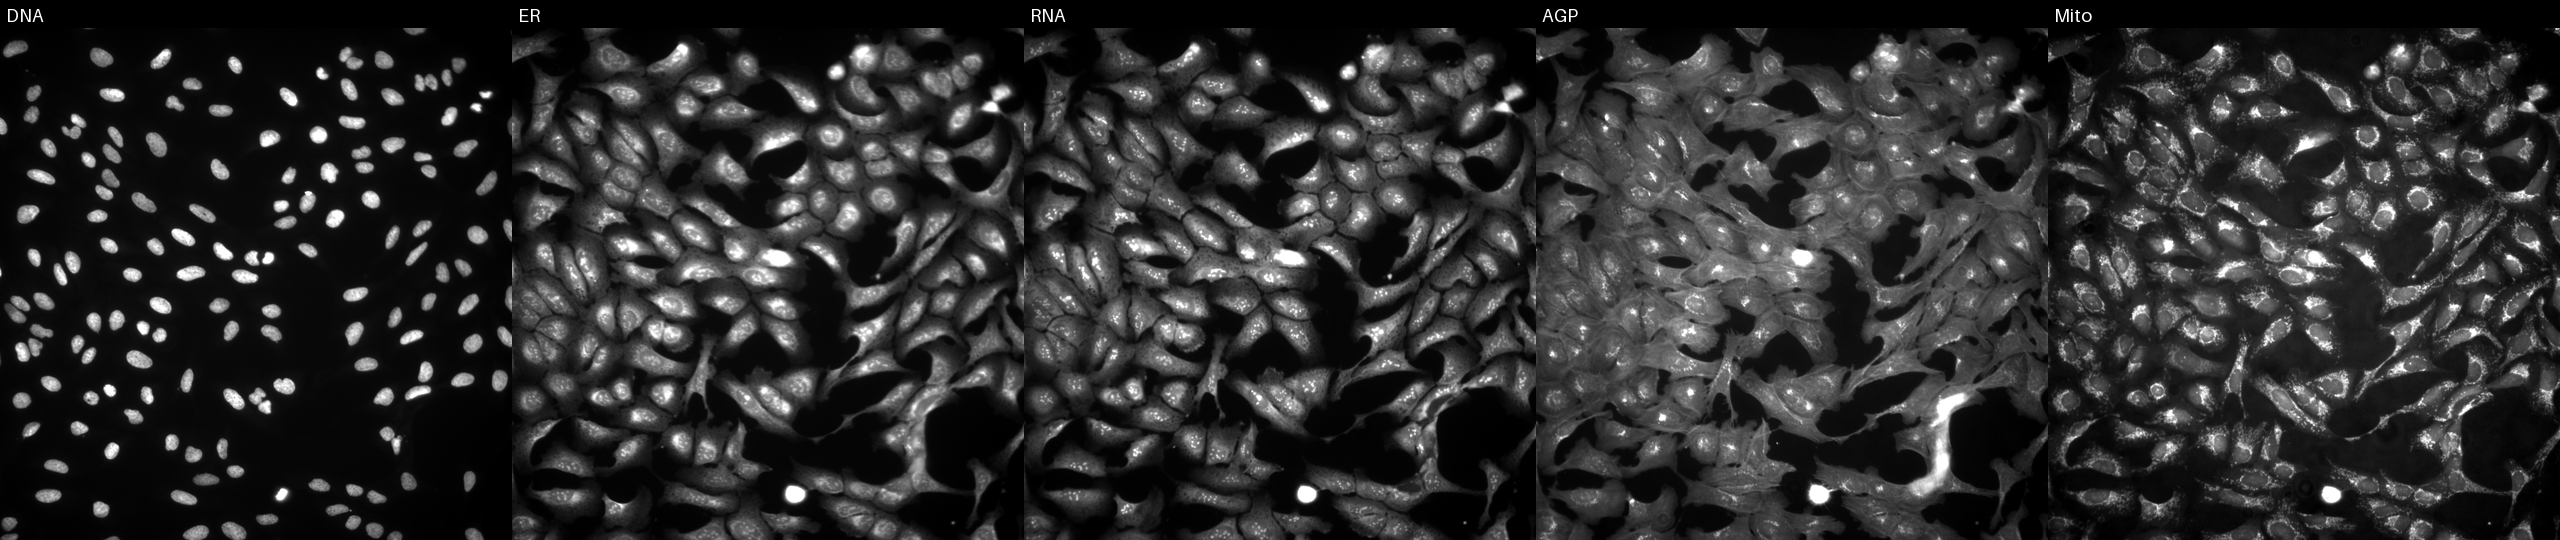
Five-channel Cell Painting image of U2OS cells with C18orf54 overexpressed (ORF) (JUMP id JCP2022_904788). The five panels, left to right, show DNA, ER, RNA, AGP, and Mito. Source 4, plate BR00123509, well I17.